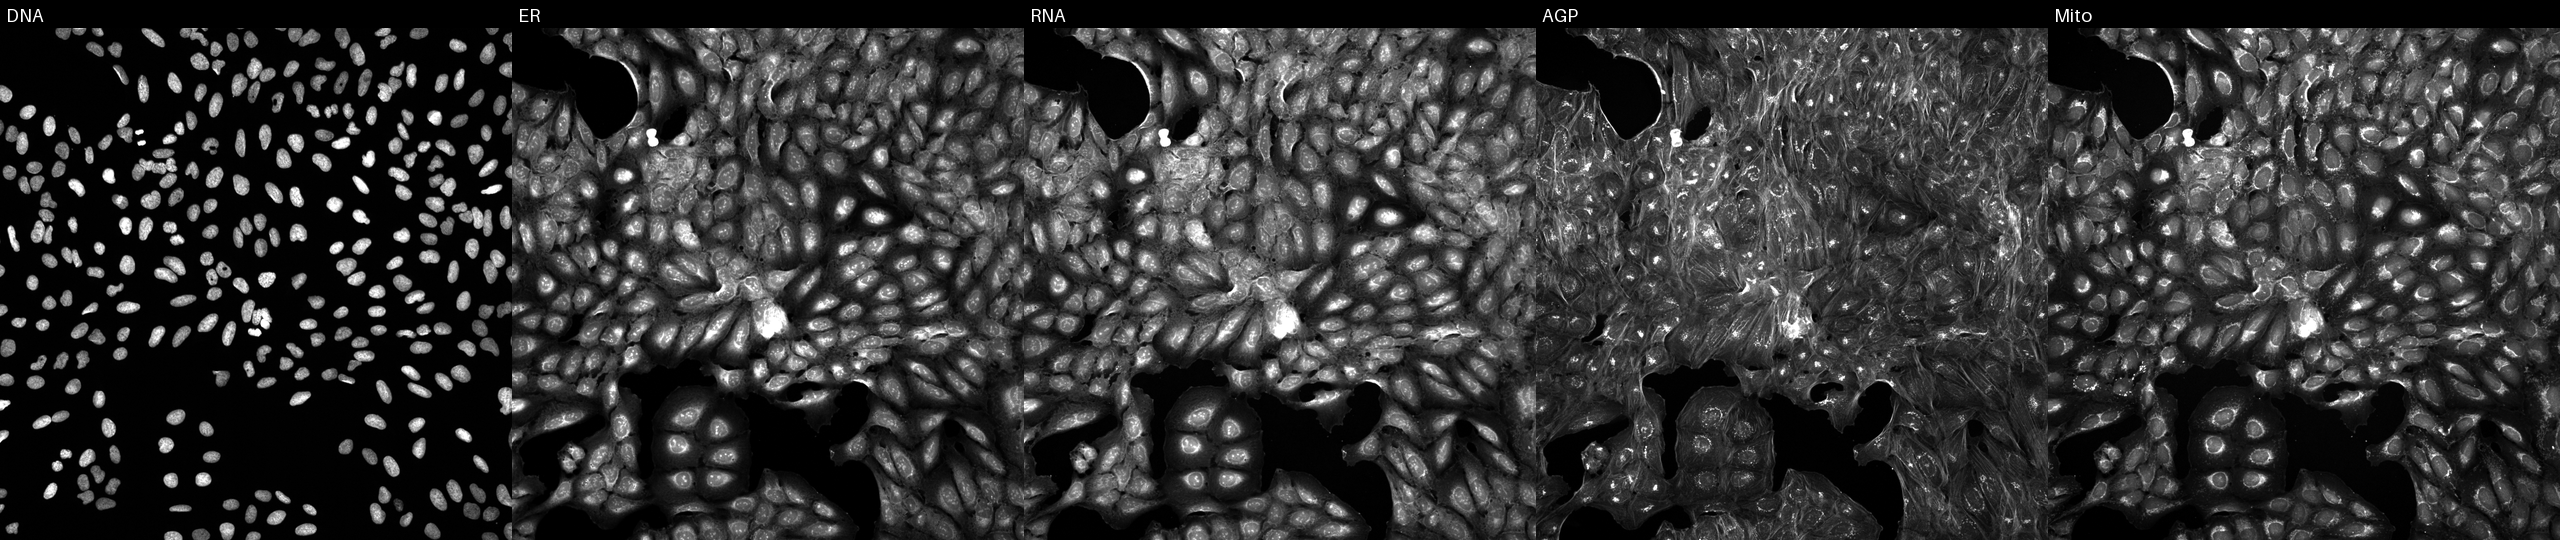
From left to right: Hoechst 33342, concanavalin A, SYTO 14, phalloidin and WGA, MitoTracker. U2OS osteosarcoma cells perturbed with a small-molecule compound (InChIKey KRKVGUFFBYBNIU-UHFFFAOYSA-N) [SMILES: CN(C(=O)c1scnc1C1CC1)c1nc2ccccc2n1C]. Cell Painting assay, JUMP-CP dataset. Source 5, plate APTJUM105, well I13.